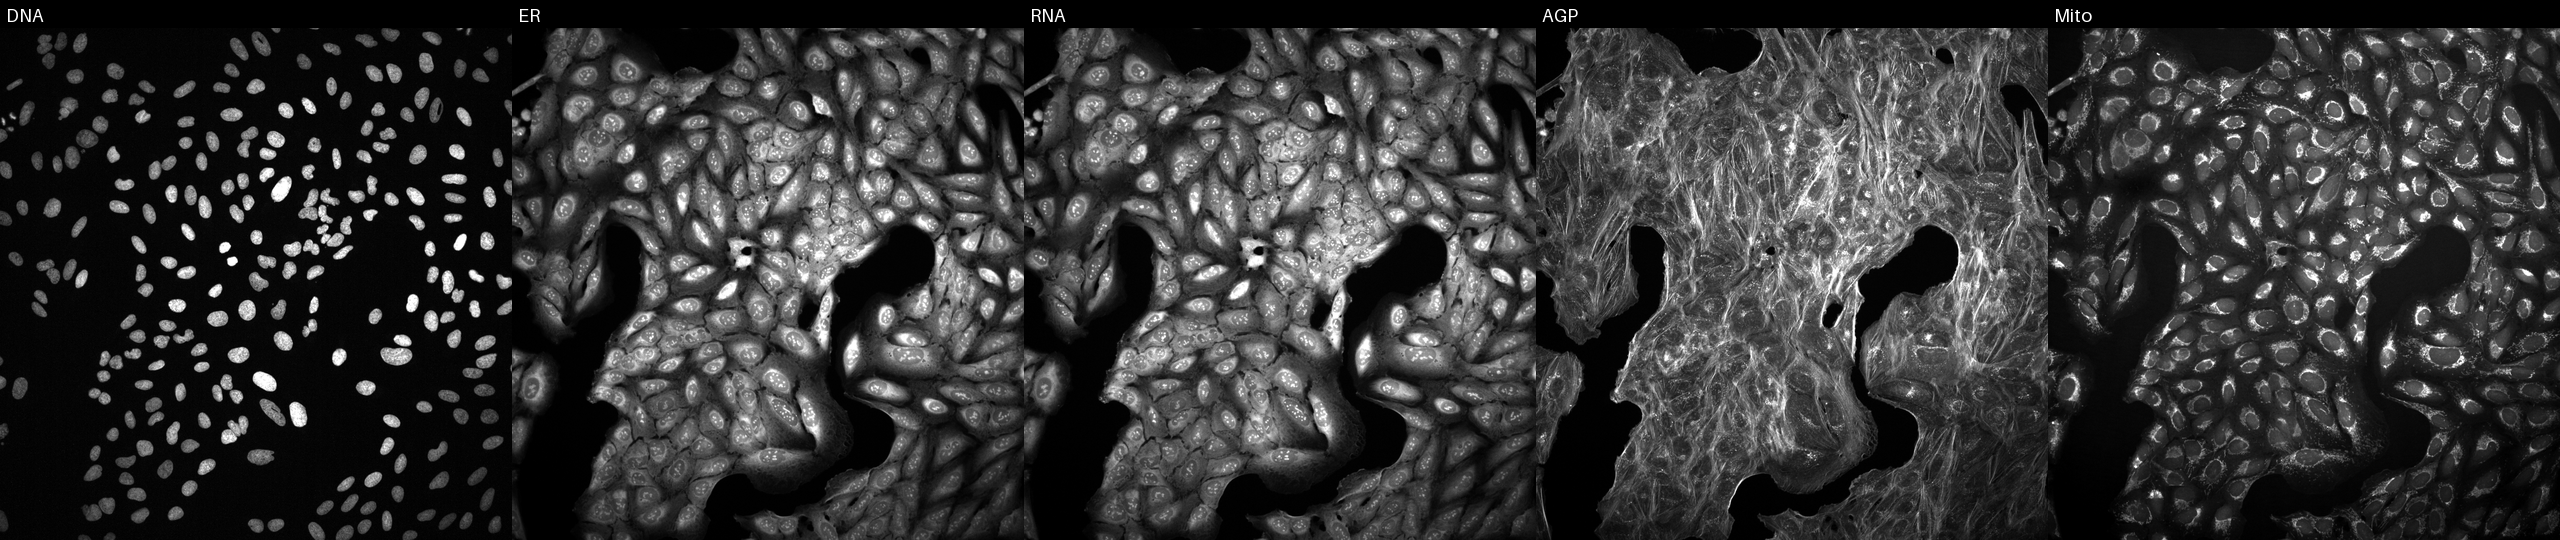
U2OS cells, Cell Painting assay, treated with a small-molecule compound (InChIKey KPYSYYIEGFHWSV-UHFFFAOYSA-N) (JUMP id JCP2022_046239). From left to right: DNA, ER, RNA, AGP, and Mito. Each panel is percentile-stretched 16-bit fluorescence.